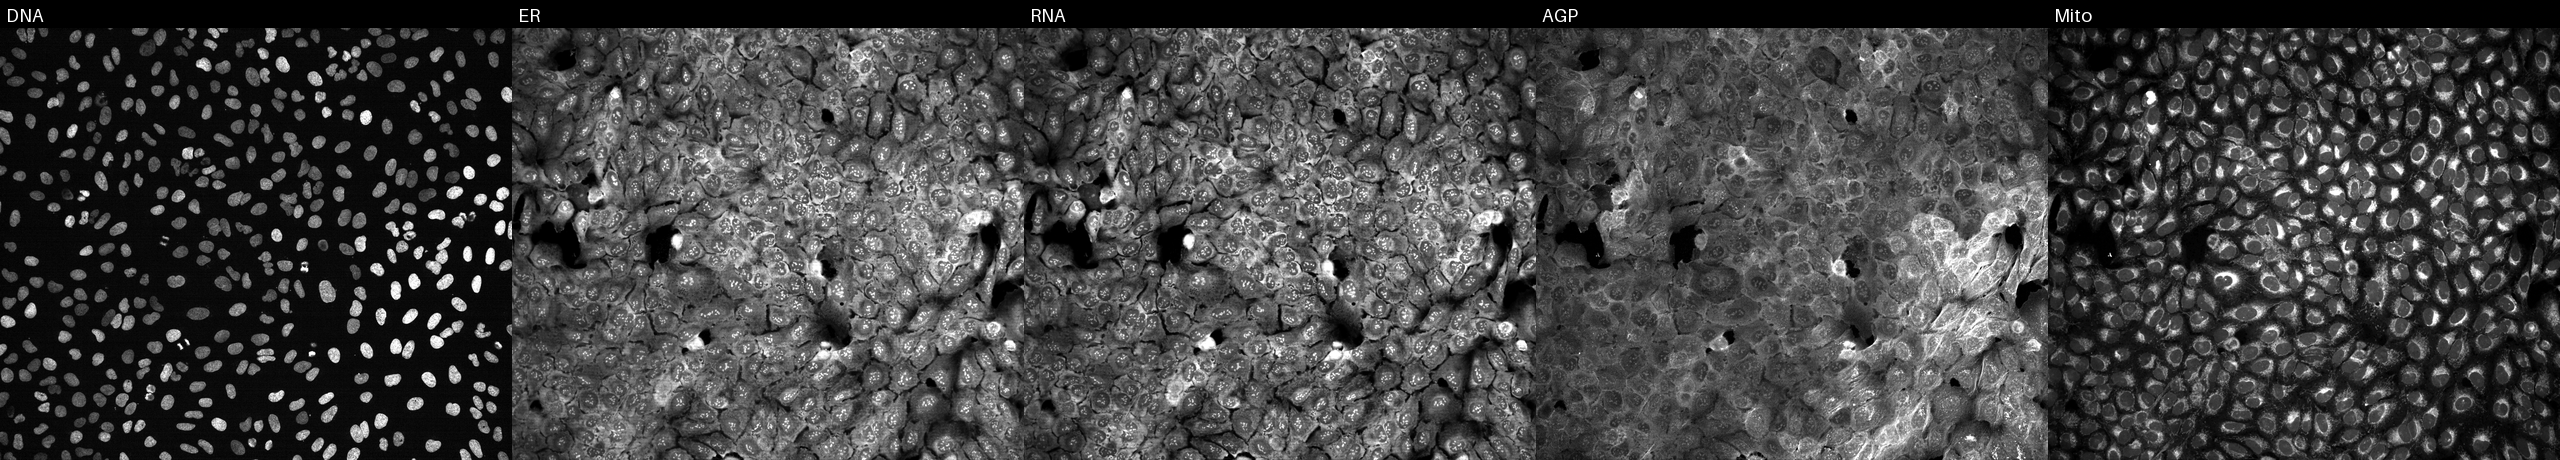
From left to right: Hoechst 33342, concanavalin A, SYTO 14, phalloidin and WGA, MitoTracker. U2OS osteosarcoma cells CRISPR-edited to disrupt ENTPD7 (JUMP id JCP2022_802127). Cell Painting assay, JUMP-CP dataset. Source 13, plate CP-CC9-R3-02, well D08.